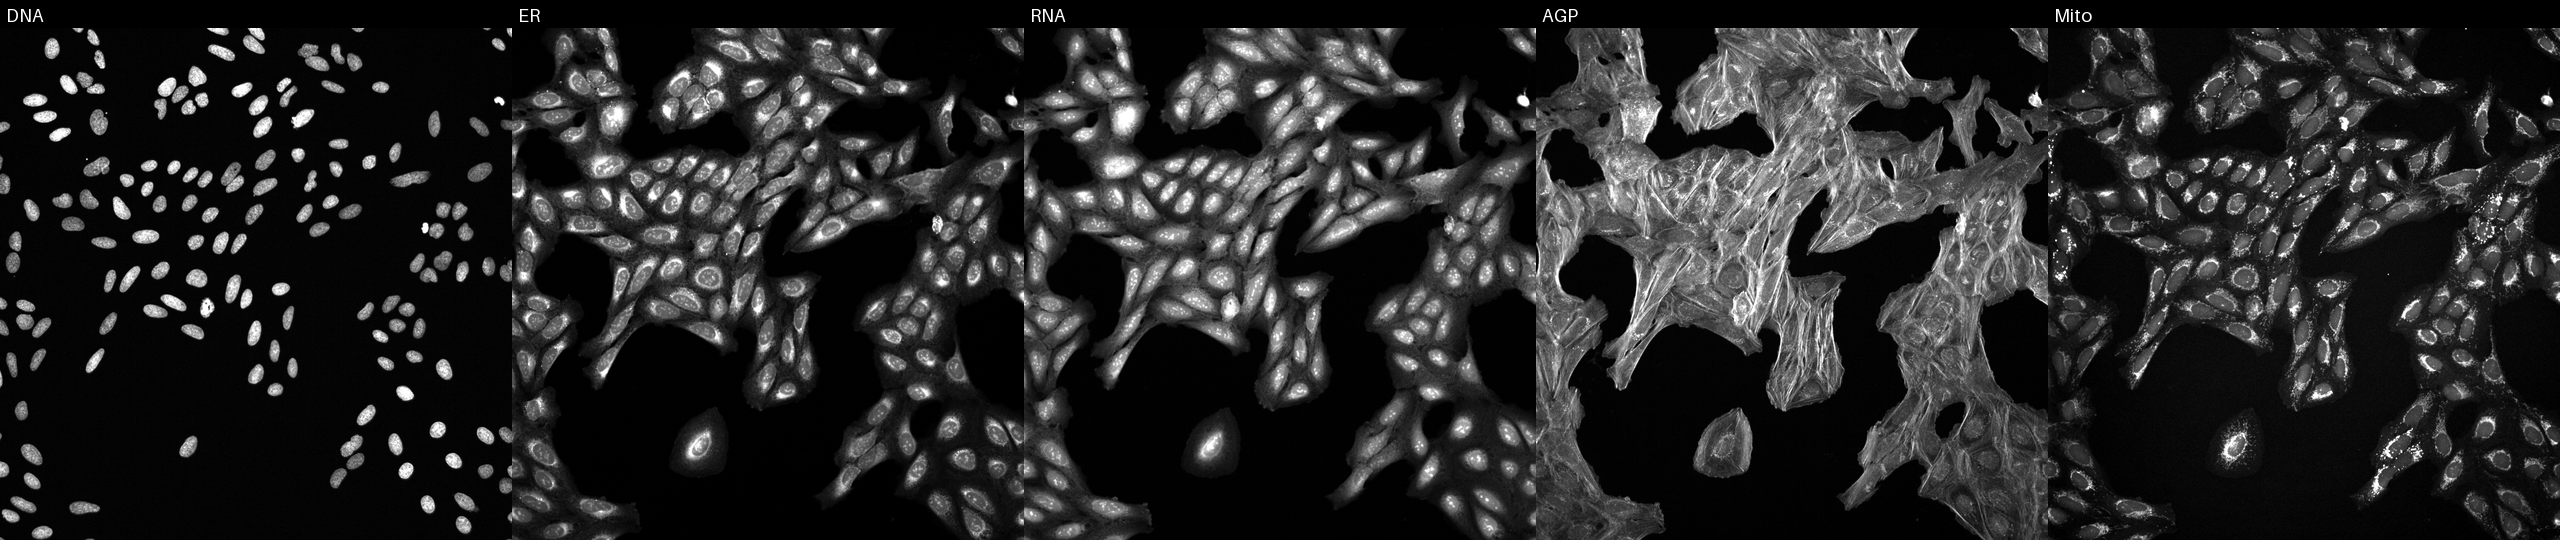
Panels show, left to right, DNA, ER, RNA, AGP, and Mito. U2OS osteosarcoma cells exposed to a small-molecule compound (InChIKey JBPJERGZMJWGIP-UHFFFAOYSA-N) [SMILES: CC1Cc2ccccc2N1C(=O)c1c(Cl)cnn1C] (JUMP id JCP2022_038729). Cell Painting assay, JUMP-CP dataset. Source 6, plate 110000293082, well M17.